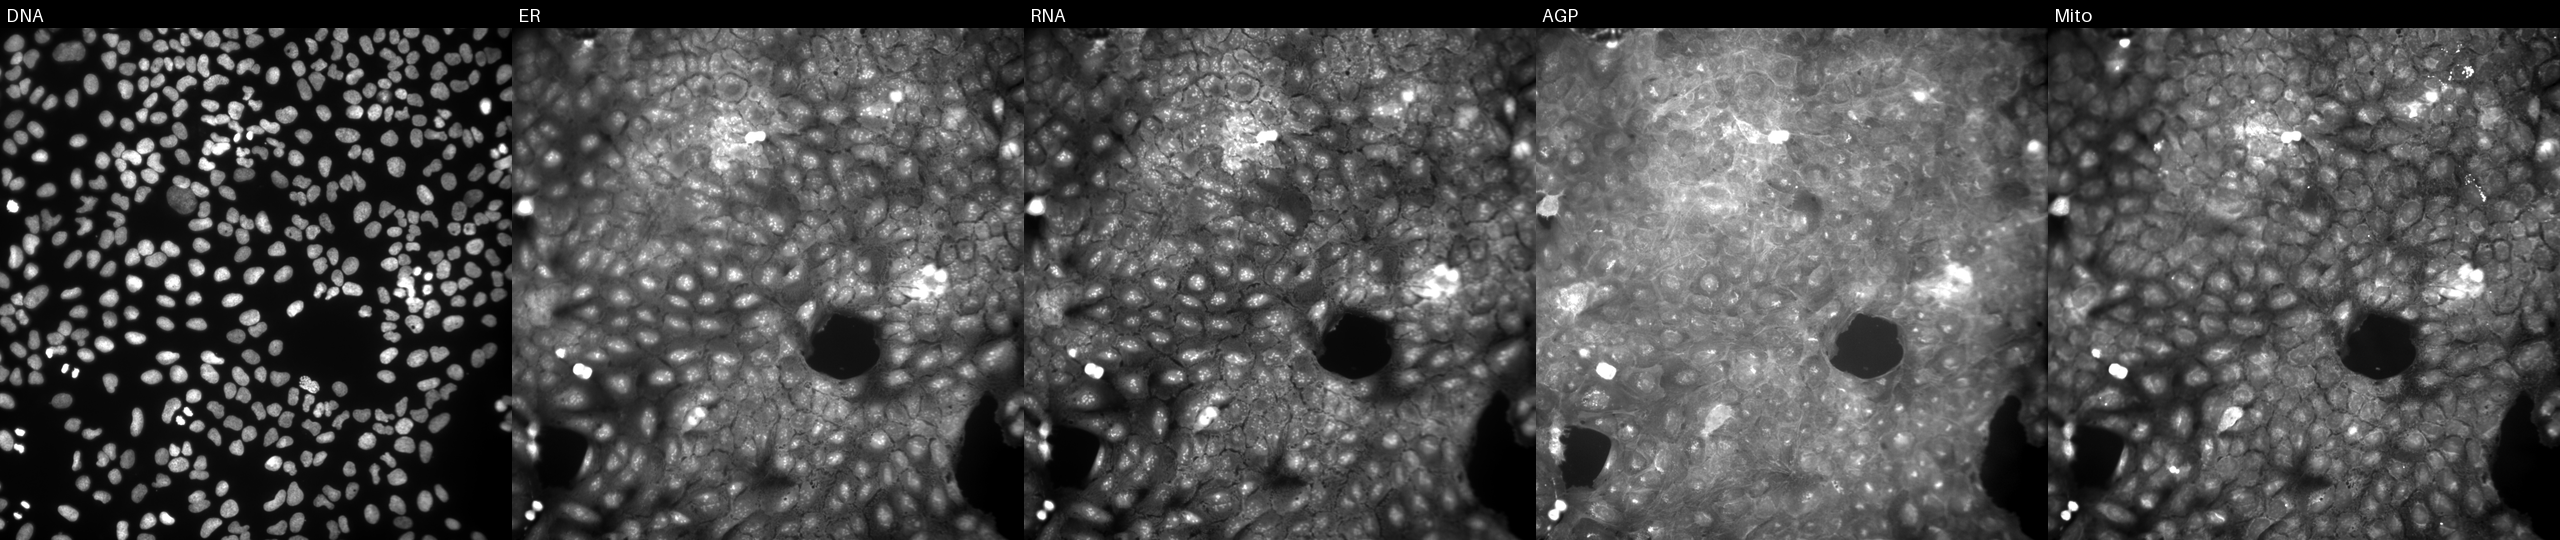
High-content fluorescence microscopy (Cell Painting). Cell line: U2OS. Perturbation: exposed to a small-molecule compound (InChIKey PKAWZDKTBOFAKM-UHFFFAOYSA-N). Panels show, left to right, DNA, ER, RNA, AGP, and Mito. Source 9, plate GR00003381, well O46.